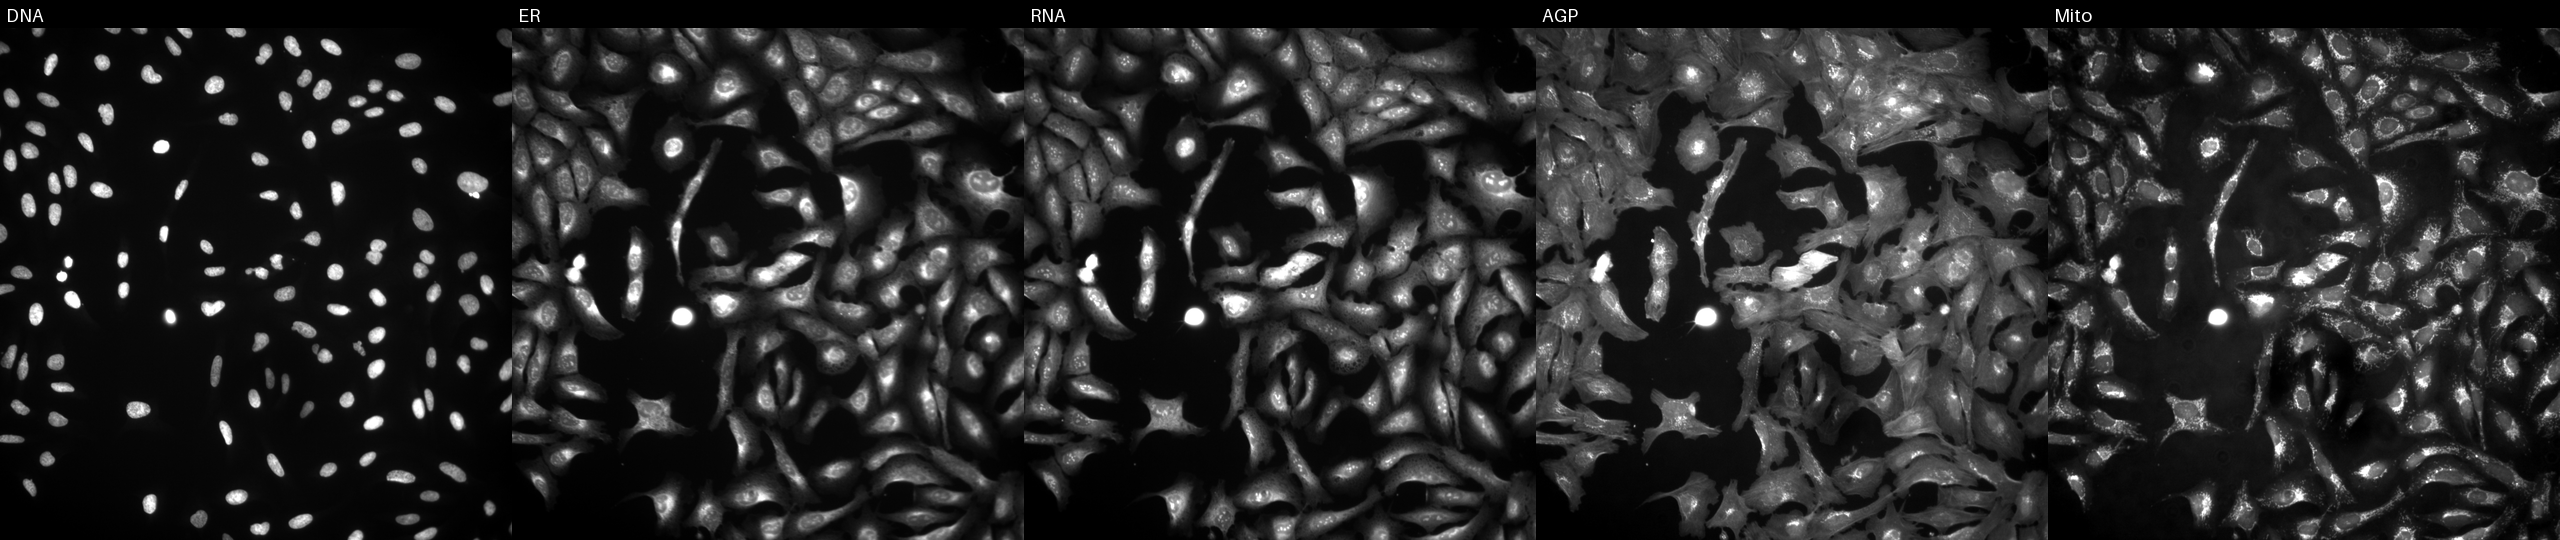
Five-channel Cell Painting image of U2OS cells overexpressing MERTK via ORF transduction. From left to right: DNA (nuclei); ER (endoplasmic reticulum); RNA (nucleoli and cytoplasmic RNA); AGP (actin cytoskeleton, Golgi, and plasma membrane); Mito (mitochondria). Source 4, plate BR00124790, well A22.